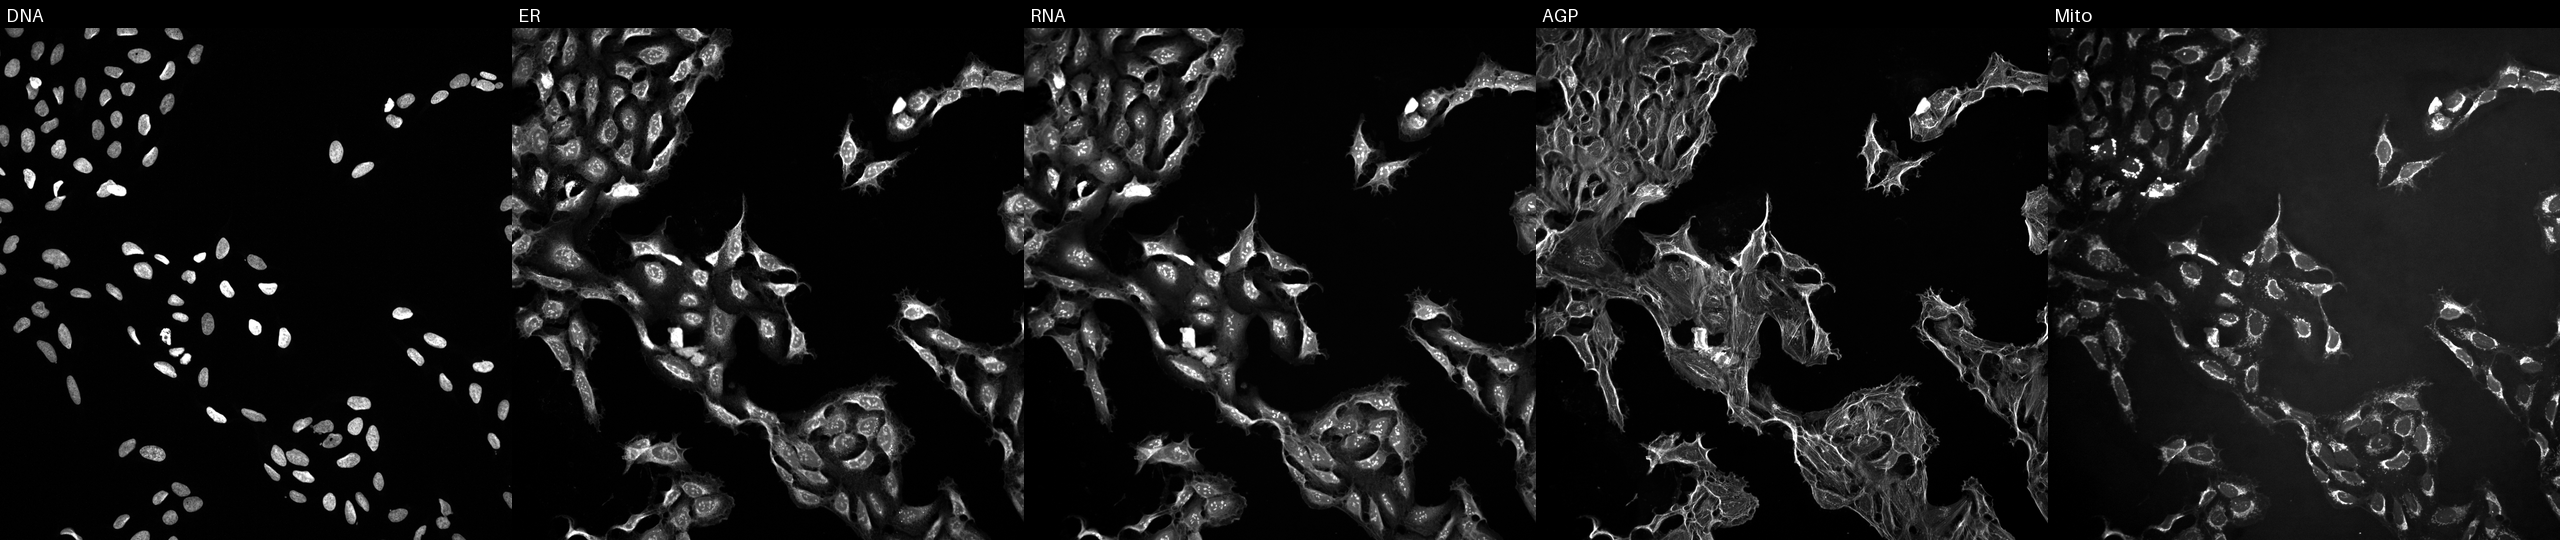
JUMP Cell Painting — TARGET2 plate. U2OS cells exposed to a small-molecule compound (InChIKey RIJLVEAXPNLDTC-UHFFFAOYSA-N) (JUMP id JCP2022_078581). The five panels, left to right, show Hoechst 33342, concanavalin A, SYTO 14, phalloidin and WGA, MitoTracker.